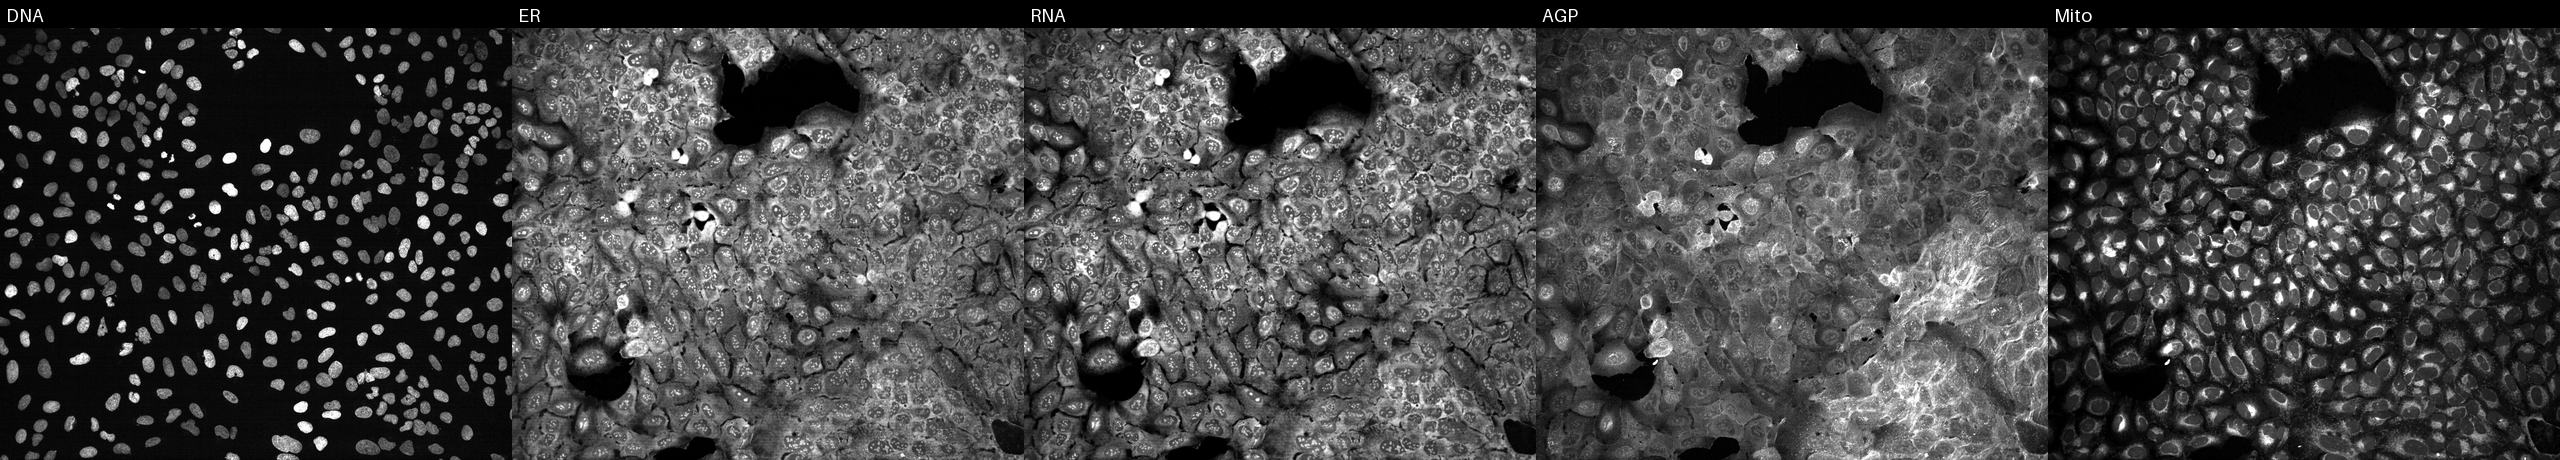
This image strip shows the five Cell Painting channels for a single field of U2OS cells with PITPNM3 knocked out by CRISPR. The five panels, left to right, show DNA (nuclei); ER (endoplasmic reticulum); RNA (nucleoli and cytoplasmic RNA); AGP (actin cytoskeleton, Golgi, and plasma membrane); Mito (mitochondria).